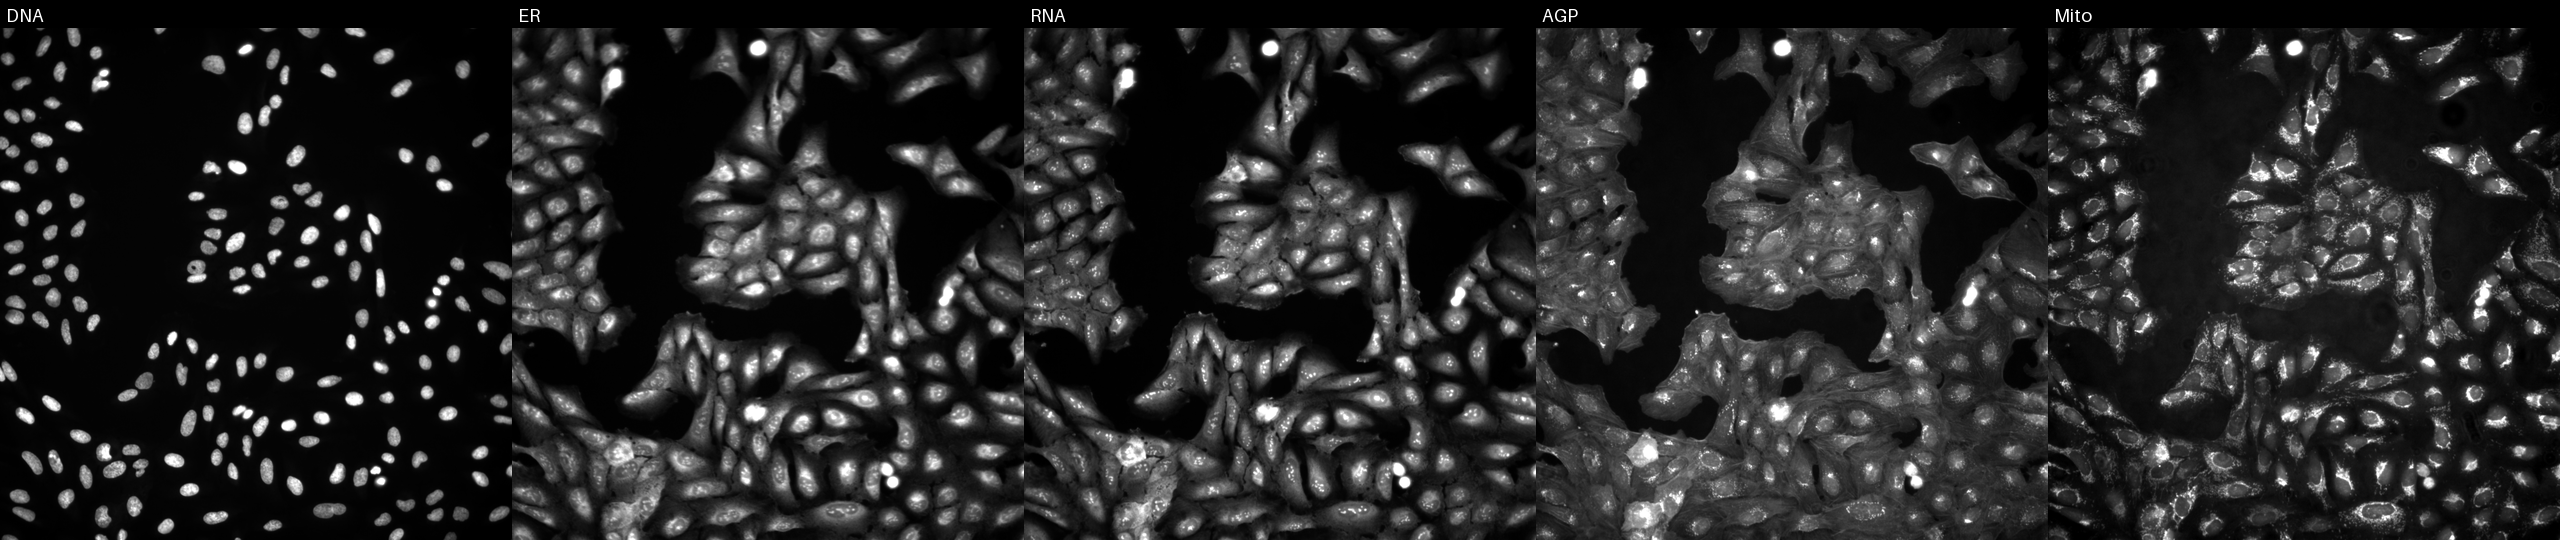
High-content fluorescence microscopy (Cell Painting). Cell line: U2OS. Perturbation: in an empty control well (no perturbation). From left to right: DNA, ER, RNA, AGP, and Mito. Source 4, plate BR00124793, well E12.